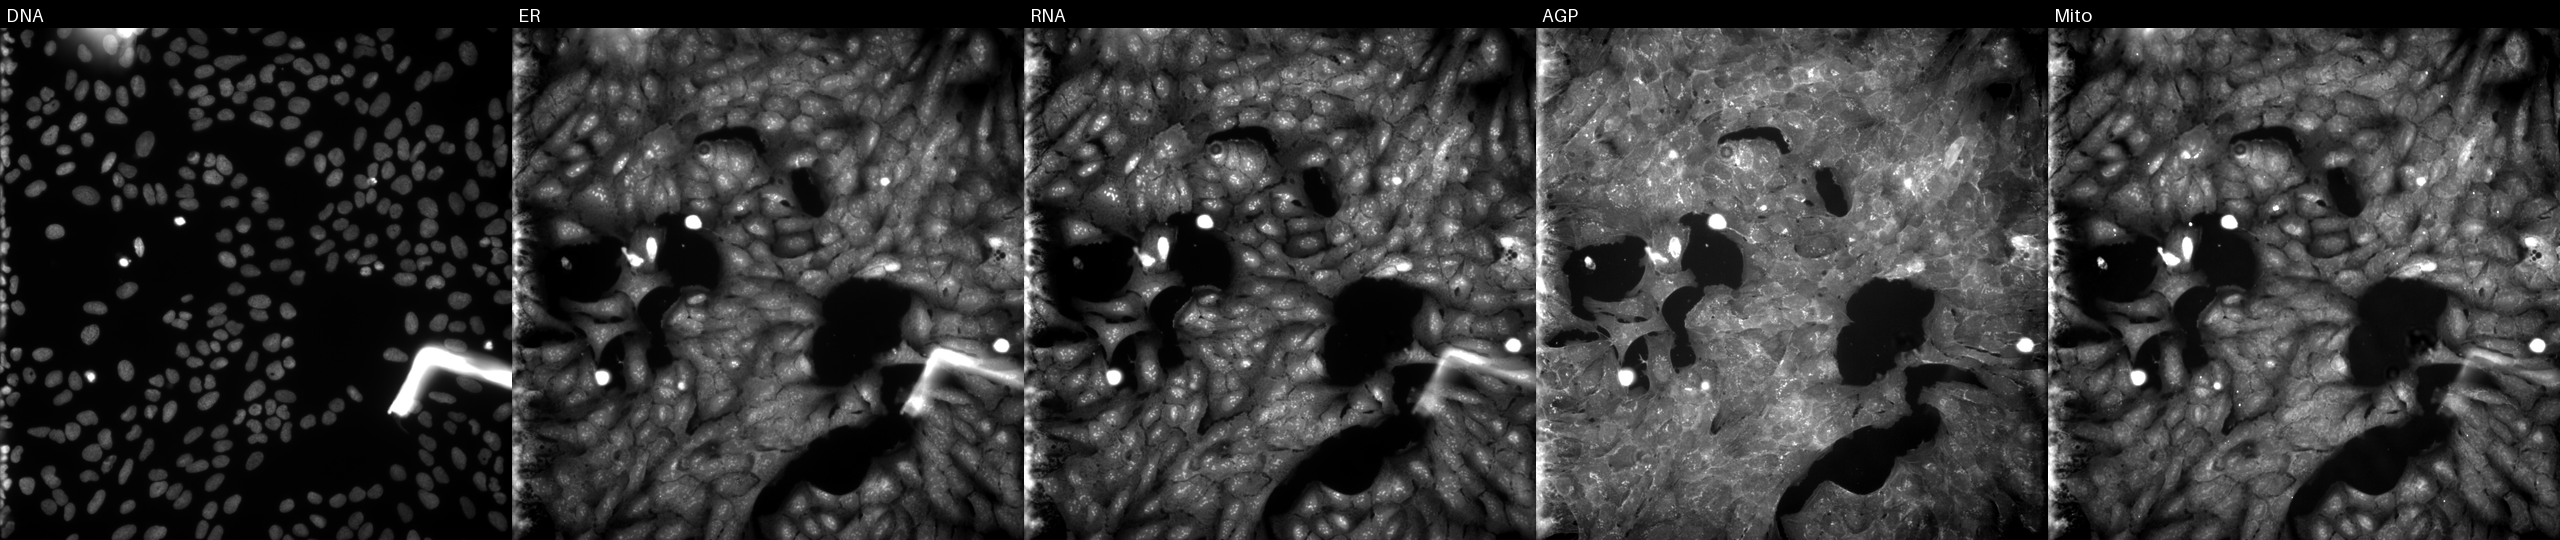
U2OS cells, Cell Painting assay, exposed to the positive-control compound dexamethasone (JUMP id JCP2022_025848). Panels show, left to right, Hoechst 33342, concanavalin A, SYTO 14, phalloidin and WGA, MitoTracker. Each panel is percentile-stretched 16-bit fluorescence.